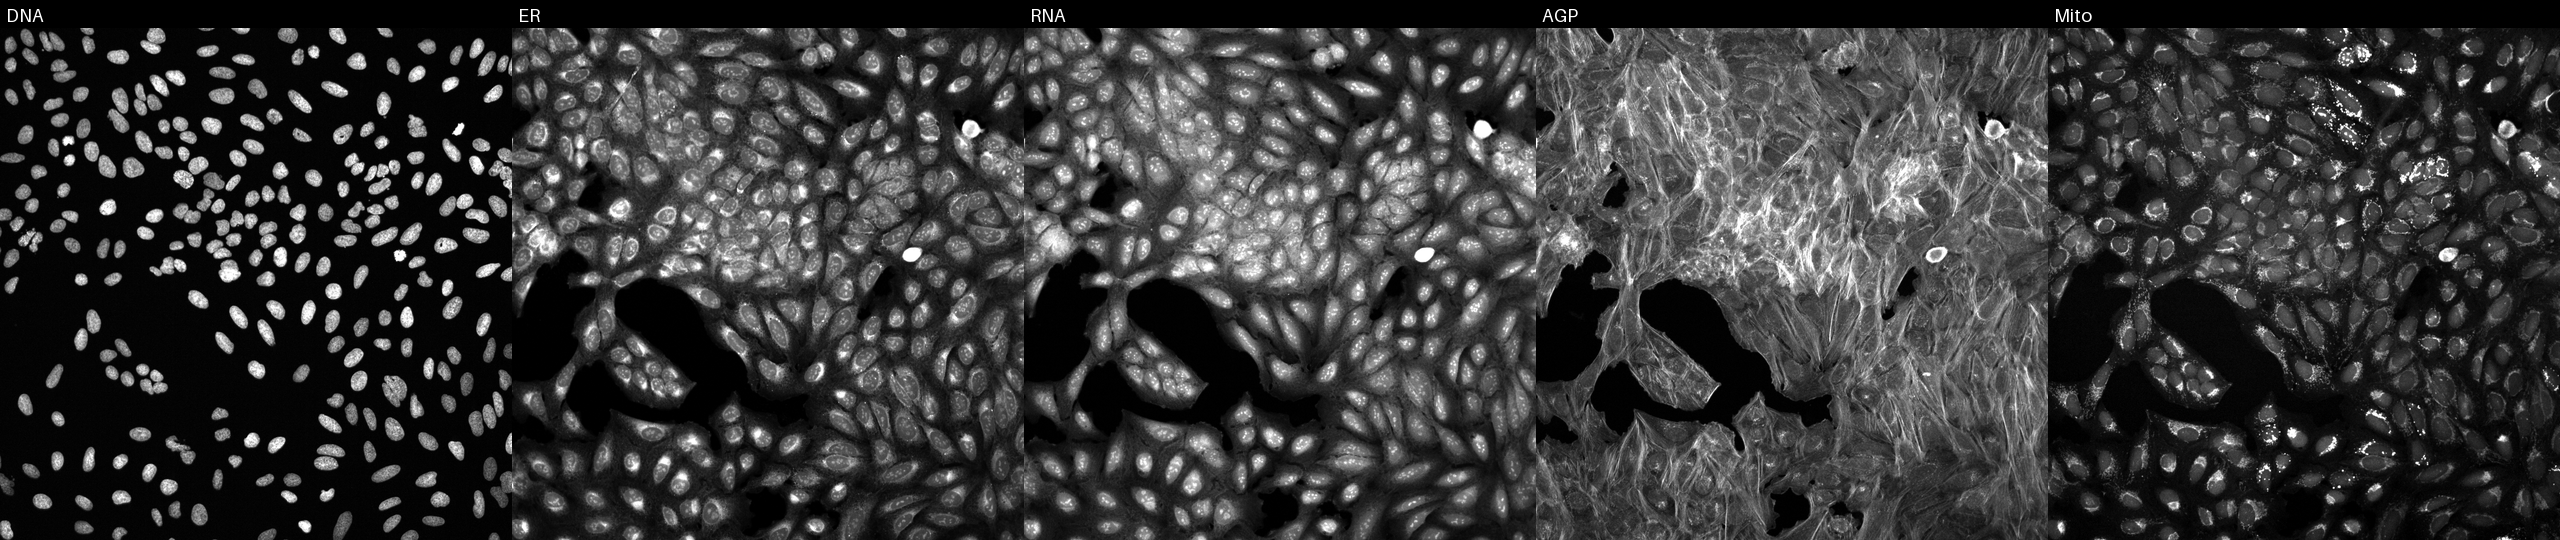
U2OS cells, Cell Painting assay, exposed to a small-molecule compound (InChIKey SHZKQBHERIJWAO-UHFFFAOYSA-N) (JUMP id JCP2022_083372). Channels (left→right): DNA (nuclei); ER (endoplasmic reticulum); RNA (nucleoli and cytoplasmic RNA); AGP (actin cytoskeleton, Golgi, and plasma membrane); Mito (mitochondria). Each panel is percentile-stretched 16-bit fluorescence.